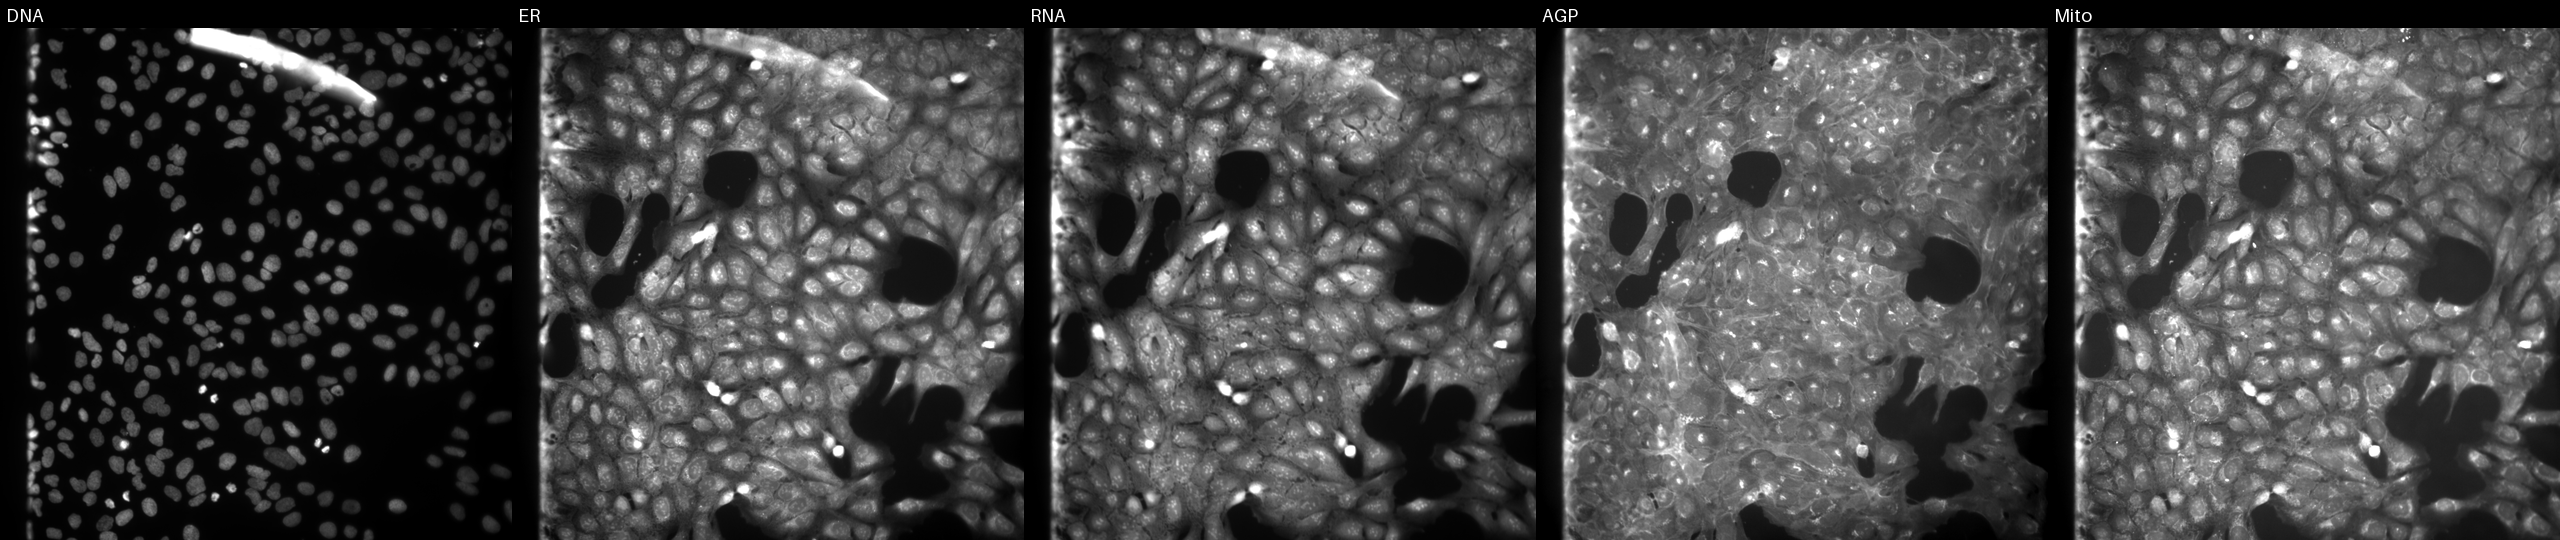
The five panels, left to right, show DNA (nuclei); ER (endoplasmic reticulum); RNA (nucleoli and cytoplasmic RNA); AGP (actin cytoskeleton, Golgi, and plasma membrane); Mito (mitochondria). U2OS osteosarcoma cells treated with a small-molecule compound (InChIKey ZLDILRFFFZHHPM-UHFFFAOYSA-N). Cell Painting assay, JUMP-CP dataset. Source 9, plate GR00003381, well B06.